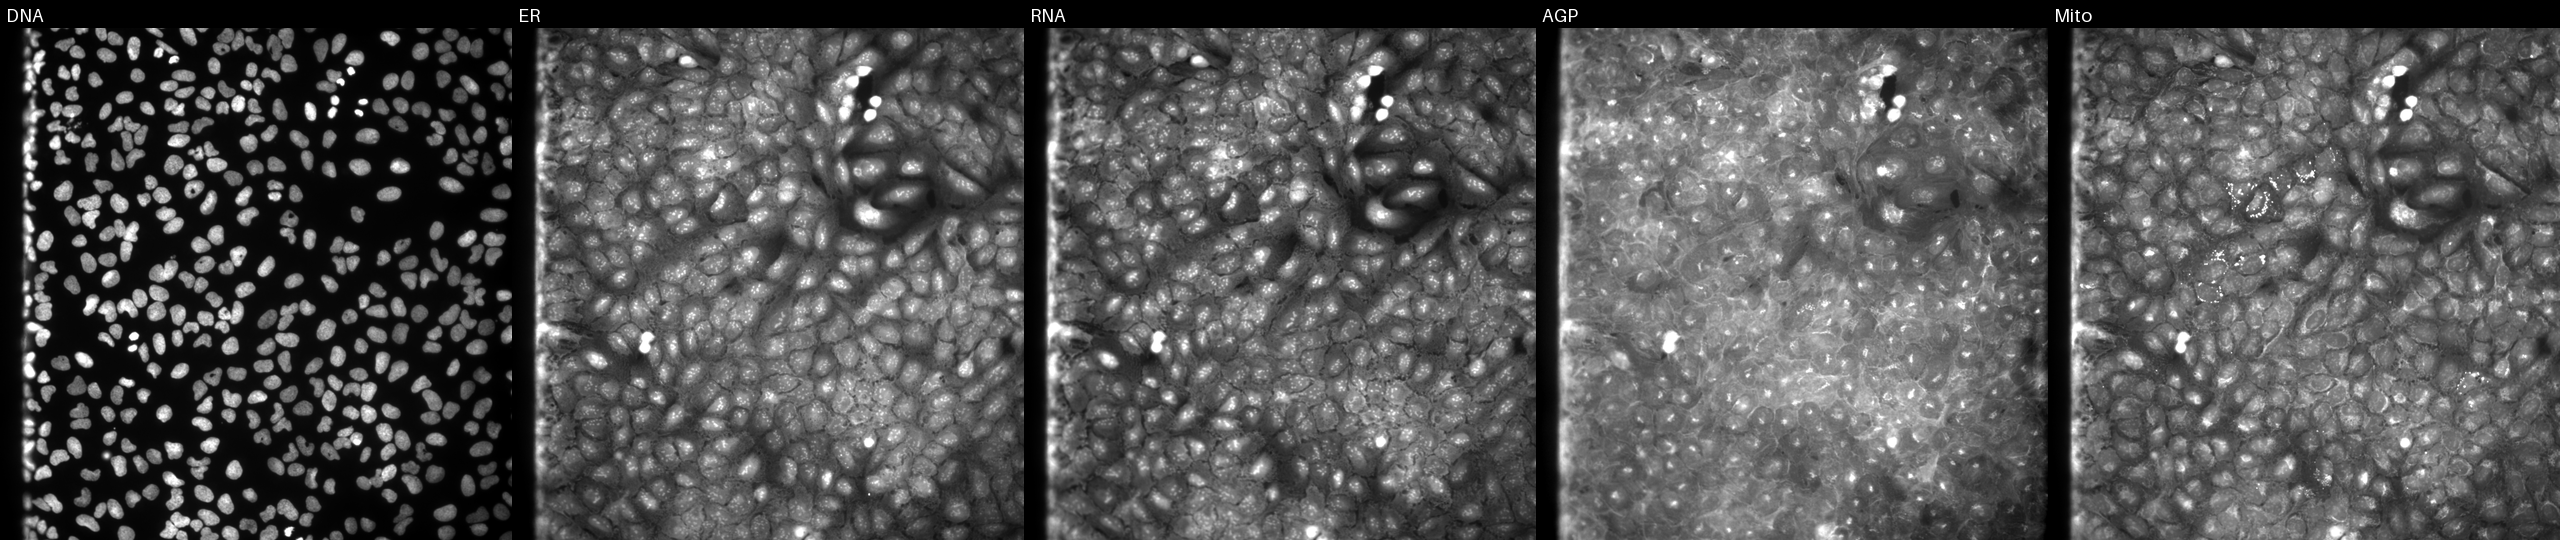
This image strip shows the five Cell Painting channels for a single field of U2OS cells exposed to a small-molecule compound. Channels (left→right): DNA (nuclei); ER (endoplasmic reticulum); RNA (nucleoli and cytoplasmic RNA); AGP (actin cytoskeleton, Golgi, and plasma membrane); Mito (mitochondria). Source 9, plate GR00003382, well G11.